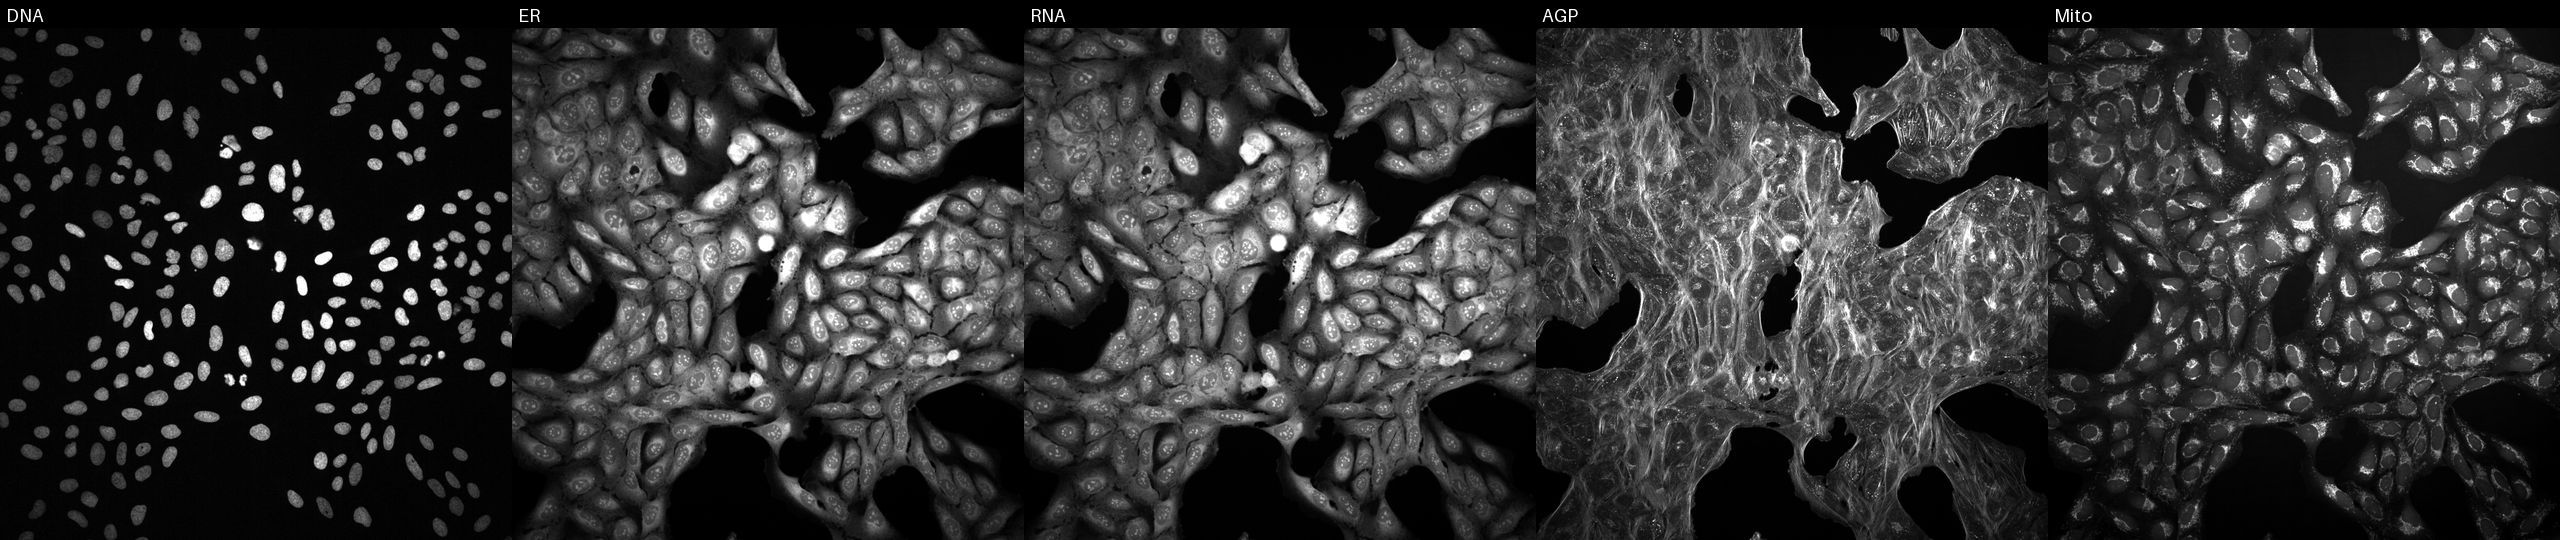
High-content fluorescence microscopy (Cell Painting). Cell line: U2OS. Perturbation: exposed to a small-molecule compound. The five panels, left to right, show Hoechst 33342, concanavalin A, SYTO 14, phalloidin and WGA, MitoTracker. Source 2, plate 1053597936, well P13.